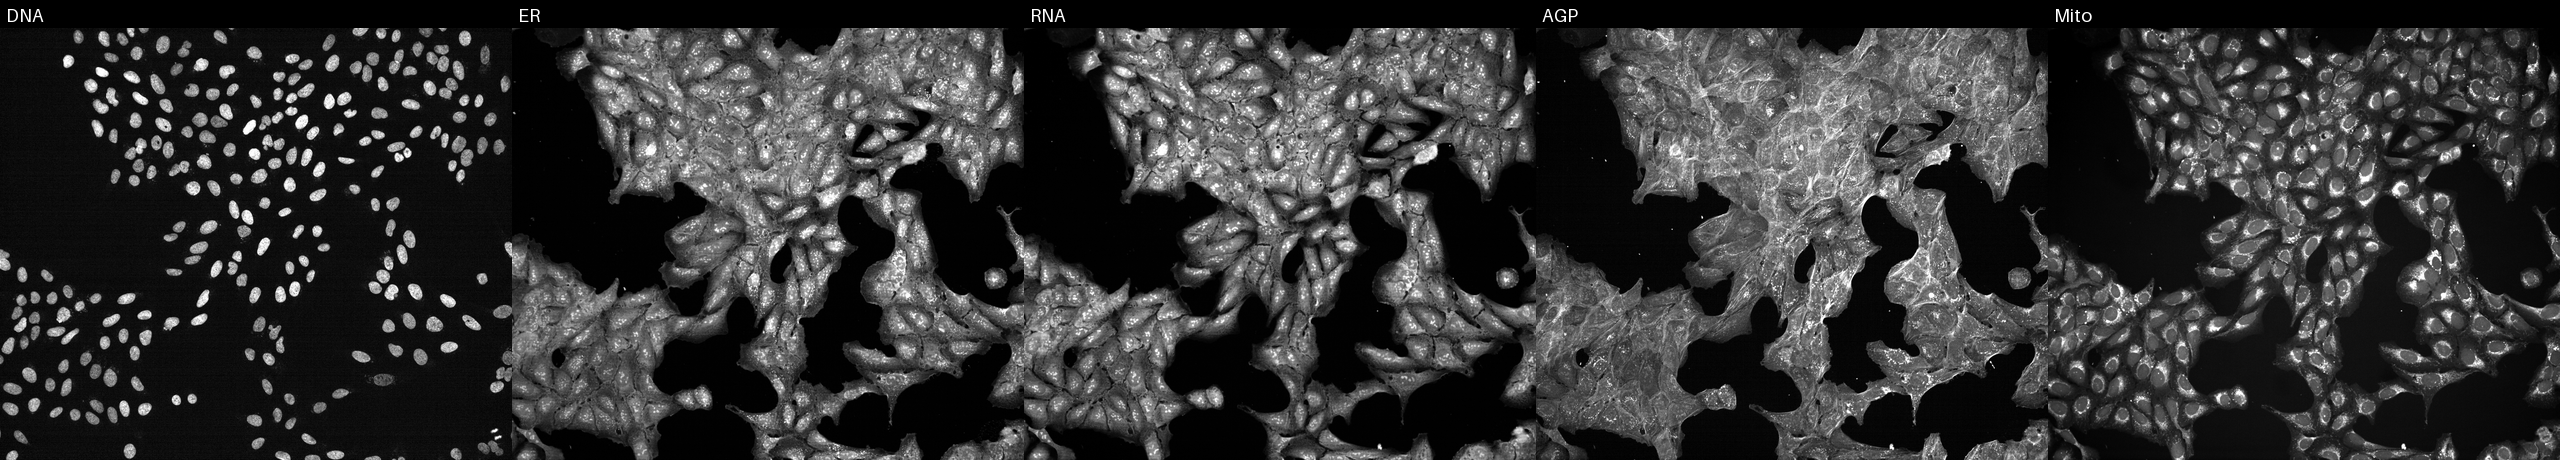
JUMP Cell Painting — TARGET2 plate. U2OS cells perturbed with a small-molecule compound (JUMP id JCP2022_109350). From left to right: DNA (nuclei); ER (endoplasmic reticulum); RNA (nucleoli and cytoplasmic RNA); AGP (actin cytoskeleton, Golgi, and plasma membrane); Mito (mitochondria). Source 7, plate CP3-SC1-25, well C24.